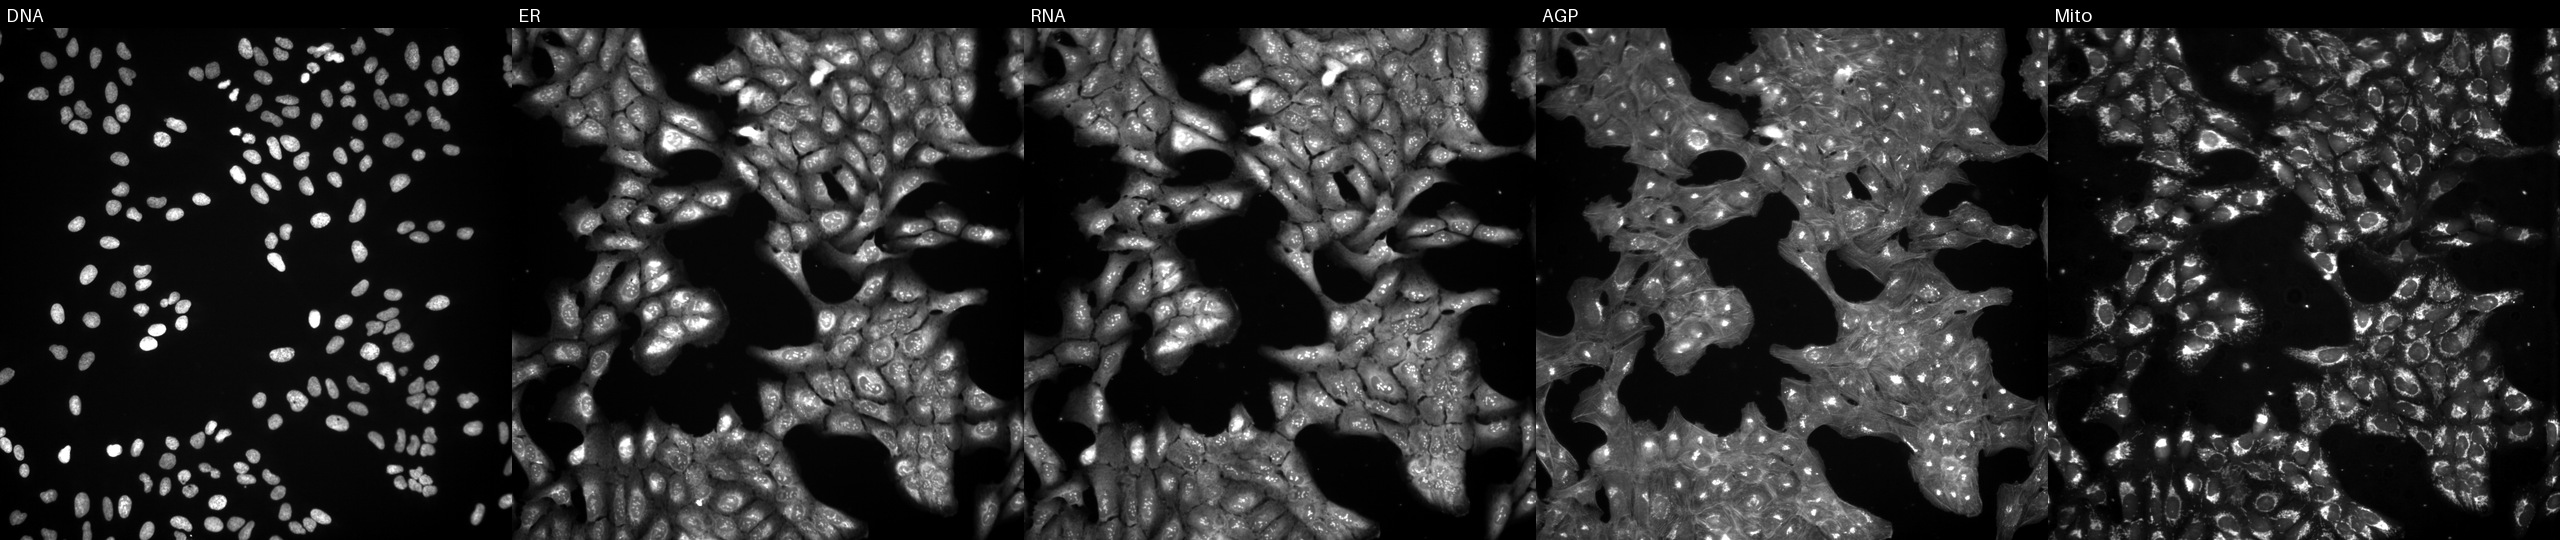
JUMP Cell Painting — TARGET2 plate. U2OS cells treated with a small-molecule compound (InChIKey ONIBWKKTOPOVIA-UHFFFAOYSA-N) [SMILES: O=C(O)C1CCCN1]. The five panels, left to right, show DNA, ER, RNA, AGP, and Mito. Source 3, plate JCPQC052, well M02.